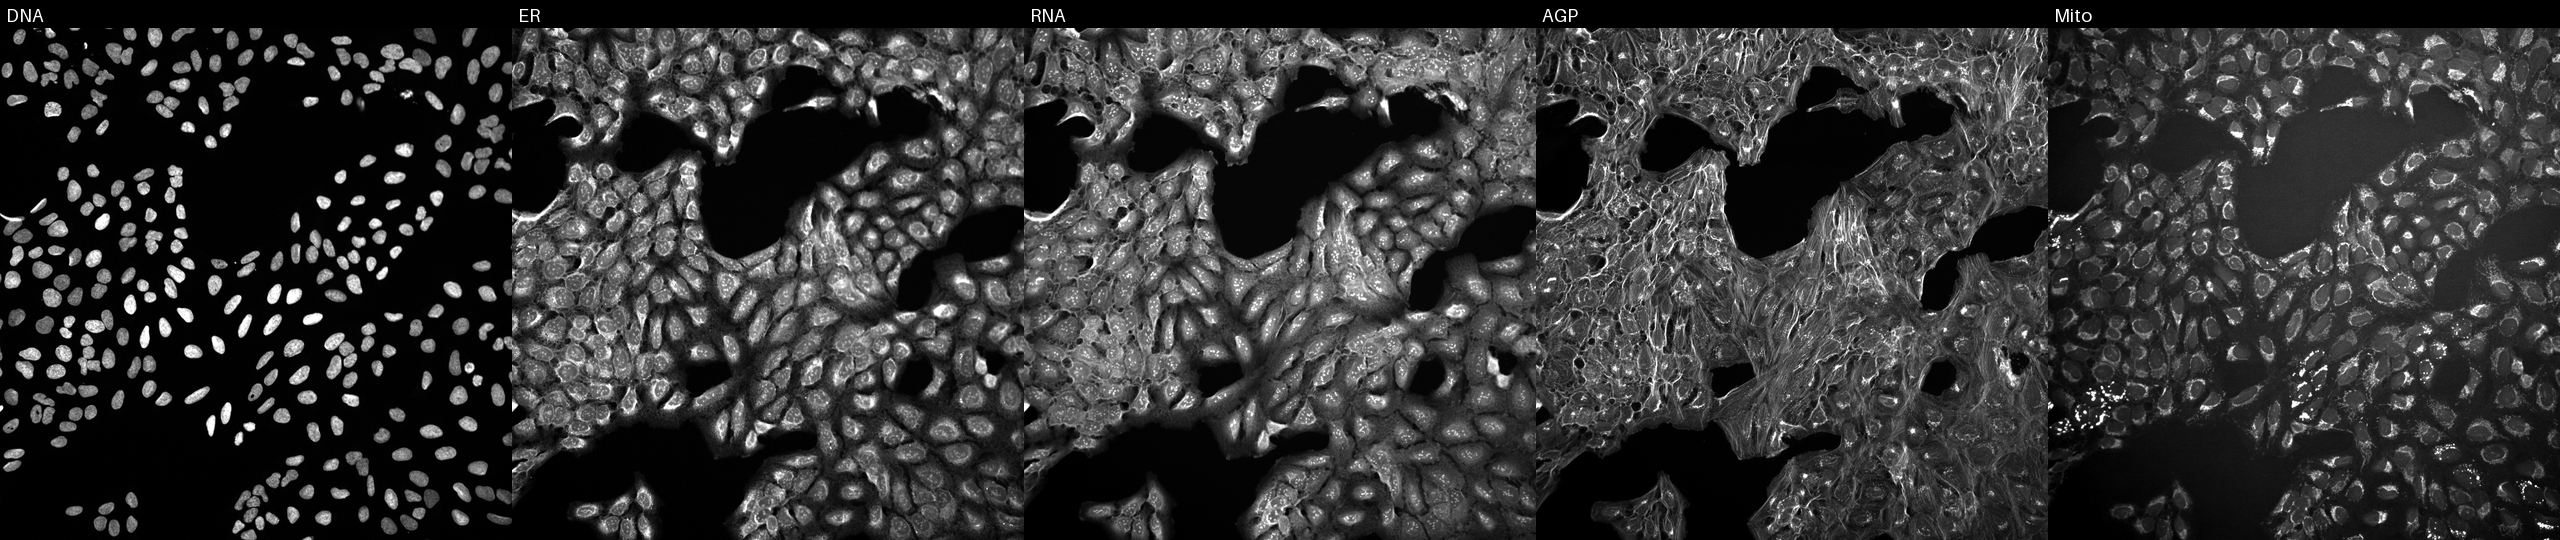
Panels show, left to right, DNA (nuclei); ER (endoplasmic reticulum); RNA (nucleoli and cytoplasmic RNA); AGP (actin cytoskeleton, Golgi, and plasma membrane); Mito (mitochondria). U2OS osteosarcoma cells perturbed with a small-molecule compound (InChIKey JEAGZSQMDCLMPZ-UHFFFAOYSA-N) [SMILES: O=c1c2ccccc2ncn1C1CCCN(S(=O)(=O)c2ccc3c(c2)CCO3)C1] (JUMP id JCP2022_039154). Cell Painting assay, JUMP-CP dataset.